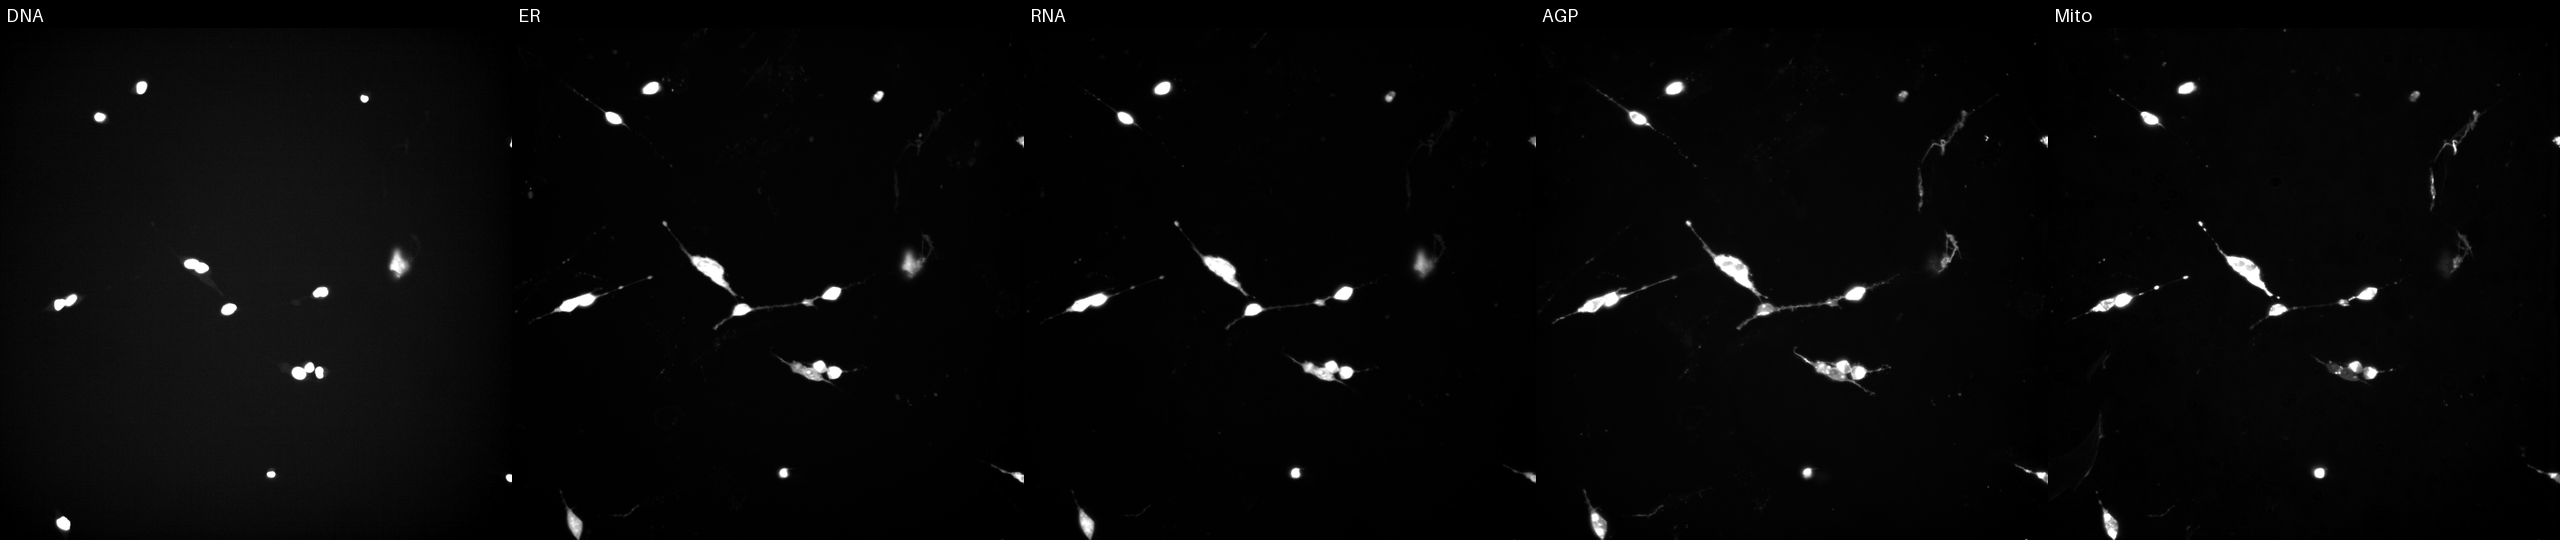
This image strip shows the five Cell Painting channels for a single field of U2OS cells perturbed with a small-molecule compound (InChIKey DPJNKUOXBZSZAI-UHFFFAOYSA-N) (JUMP id JCP2022_017377). From left to right: DNA (nuclei); ER (endoplasmic reticulum); RNA (nucleoli and cytoplasmic RNA); AGP (actin cytoskeleton, Golgi, and plasma membrane); Mito (mitochondria). Source 3, plate JCPQC051, well M05.